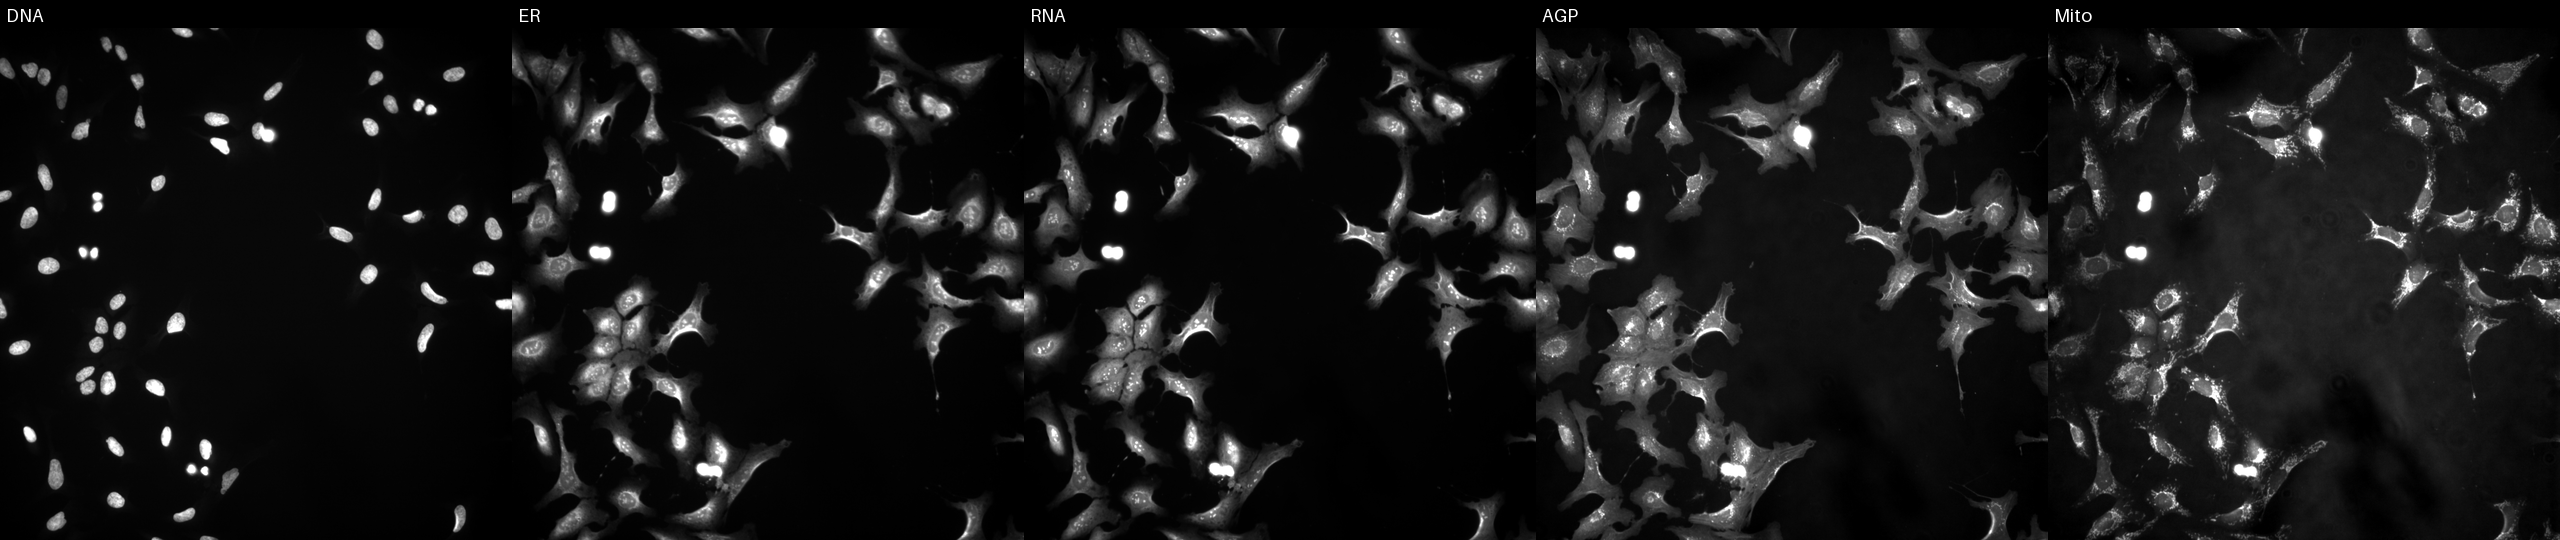
From left to right: Hoechst 33342, concanavalin A, SYTO 14, phalloidin and WGA, MitoTracker. U2OS osteosarcoma cells overexpressing MTHFD2 via ORF transduction. Cell Painting assay, JUMP-CP dataset. Source 4, plate BR00121543, well H01.